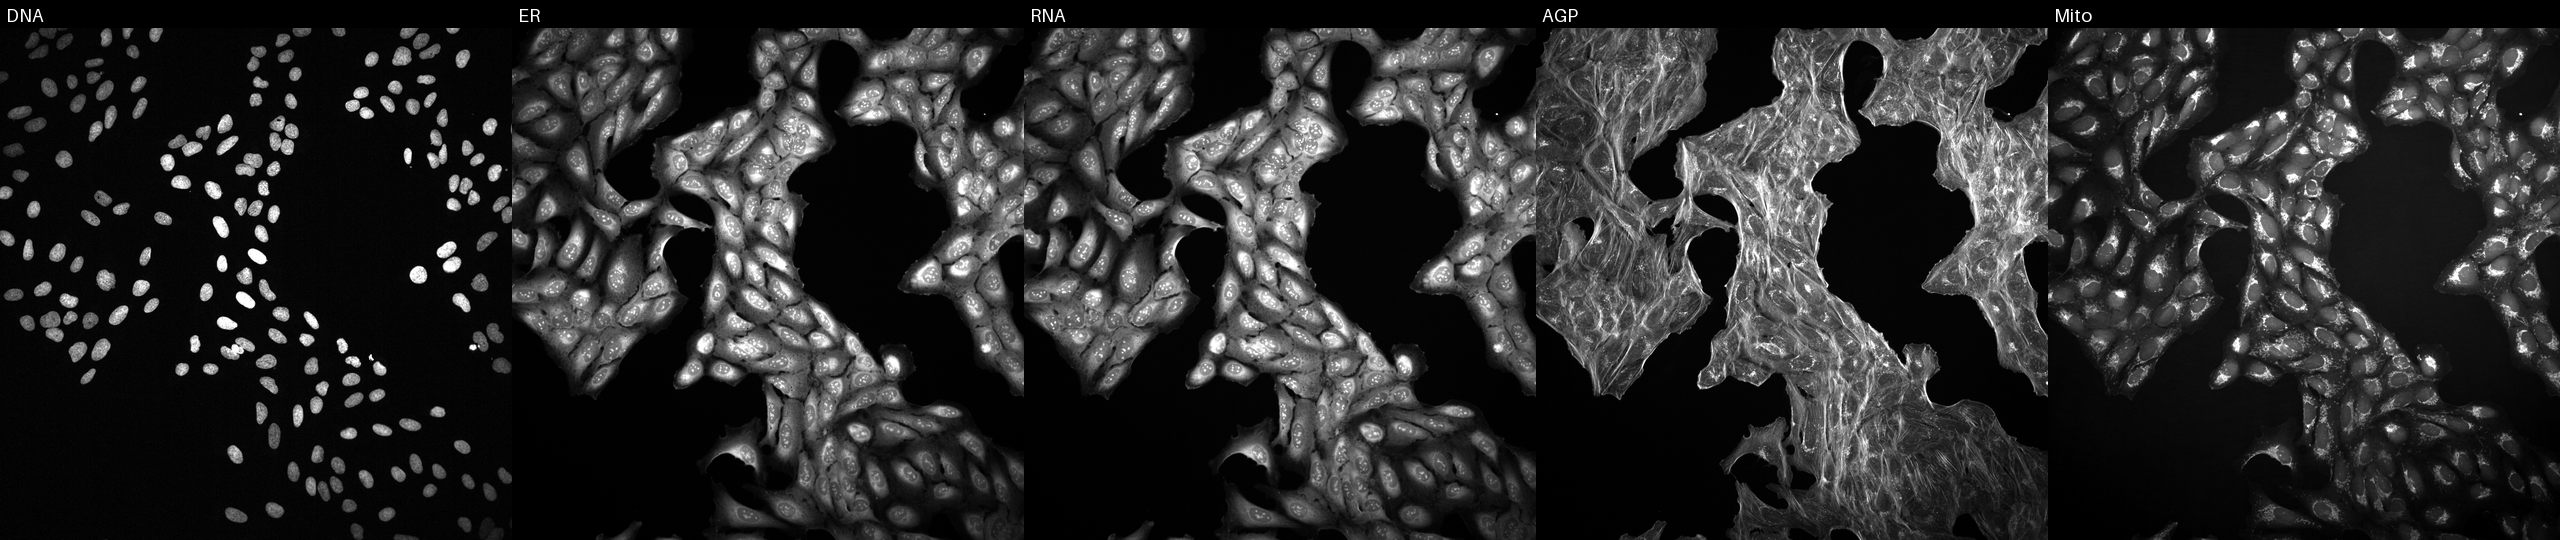
Channels (left→right): DNA, ER, RNA, AGP, and Mito. U2OS osteosarcoma cells treated with DMSO vehicle only (negative control). Cell Painting assay, JUMP-CP dataset. Source 2, plate 1053597936, well N19.